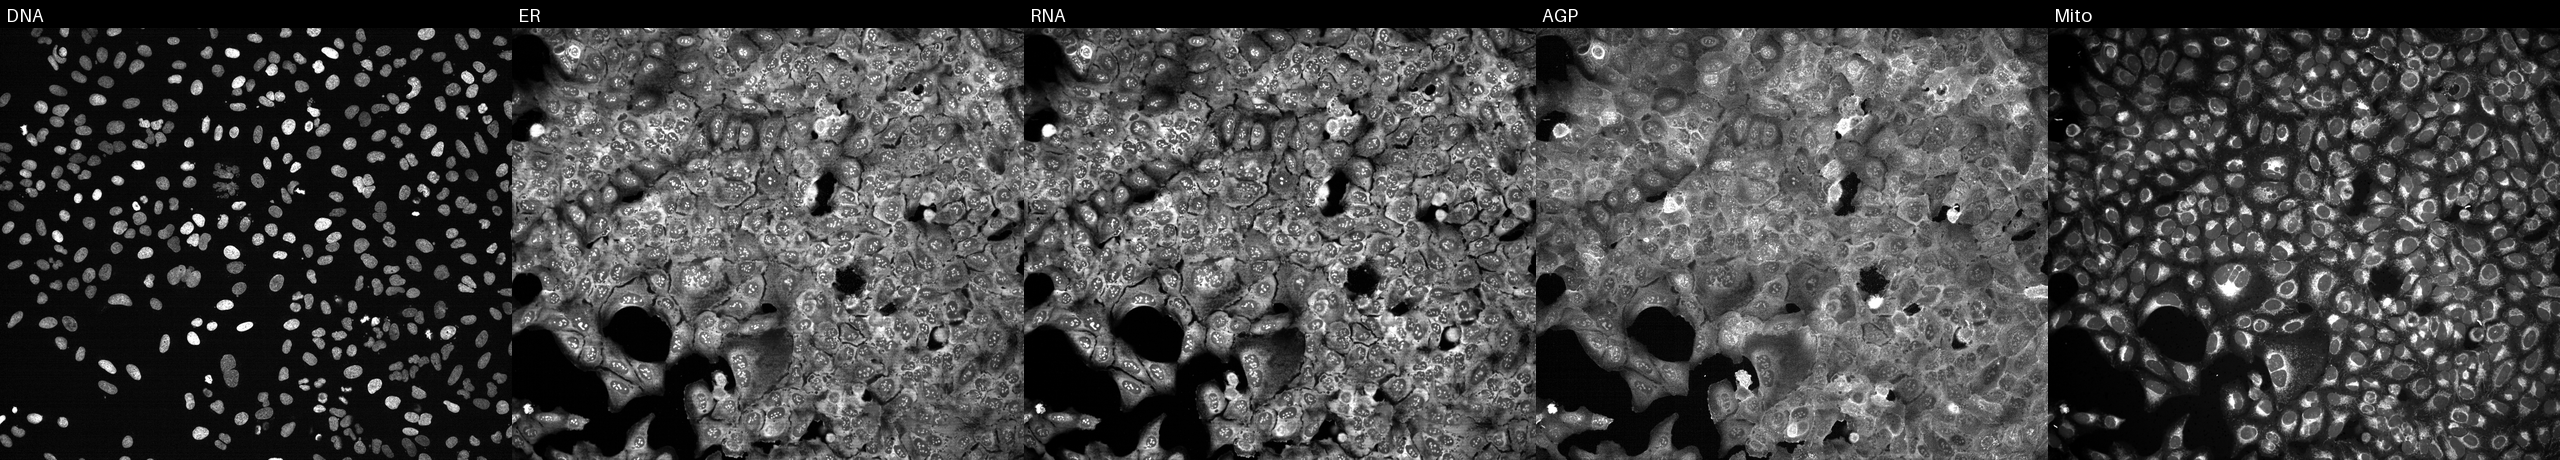
Channels (left→right): Hoechst 33342, concanavalin A, SYTO 14, phalloidin and WGA, MitoTracker. U2OS osteosarcoma cells CRISPR-edited to disrupt CD5L. Cell Painting assay, JUMP-CP dataset.